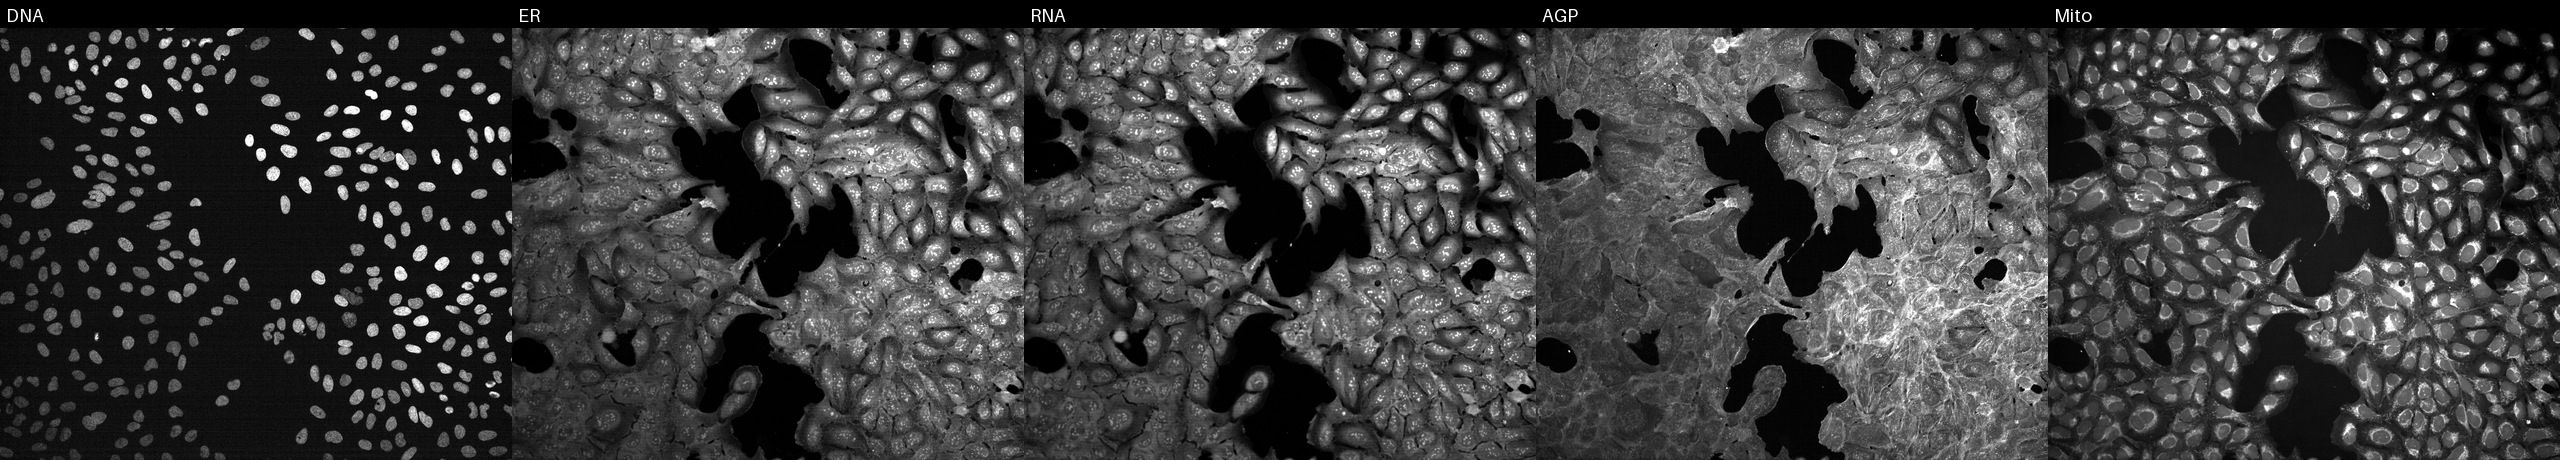
This image strip shows the five Cell Painting channels for a single field of U2OS cells treated with a small-molecule compound (InChIKey PWKSKIMOESPYIA-UHFFFAOYSA-N). Channels (left→right): DNA, ER, RNA, AGP, and Mito. Source 7, plate CP3-SC1-25, well A10.